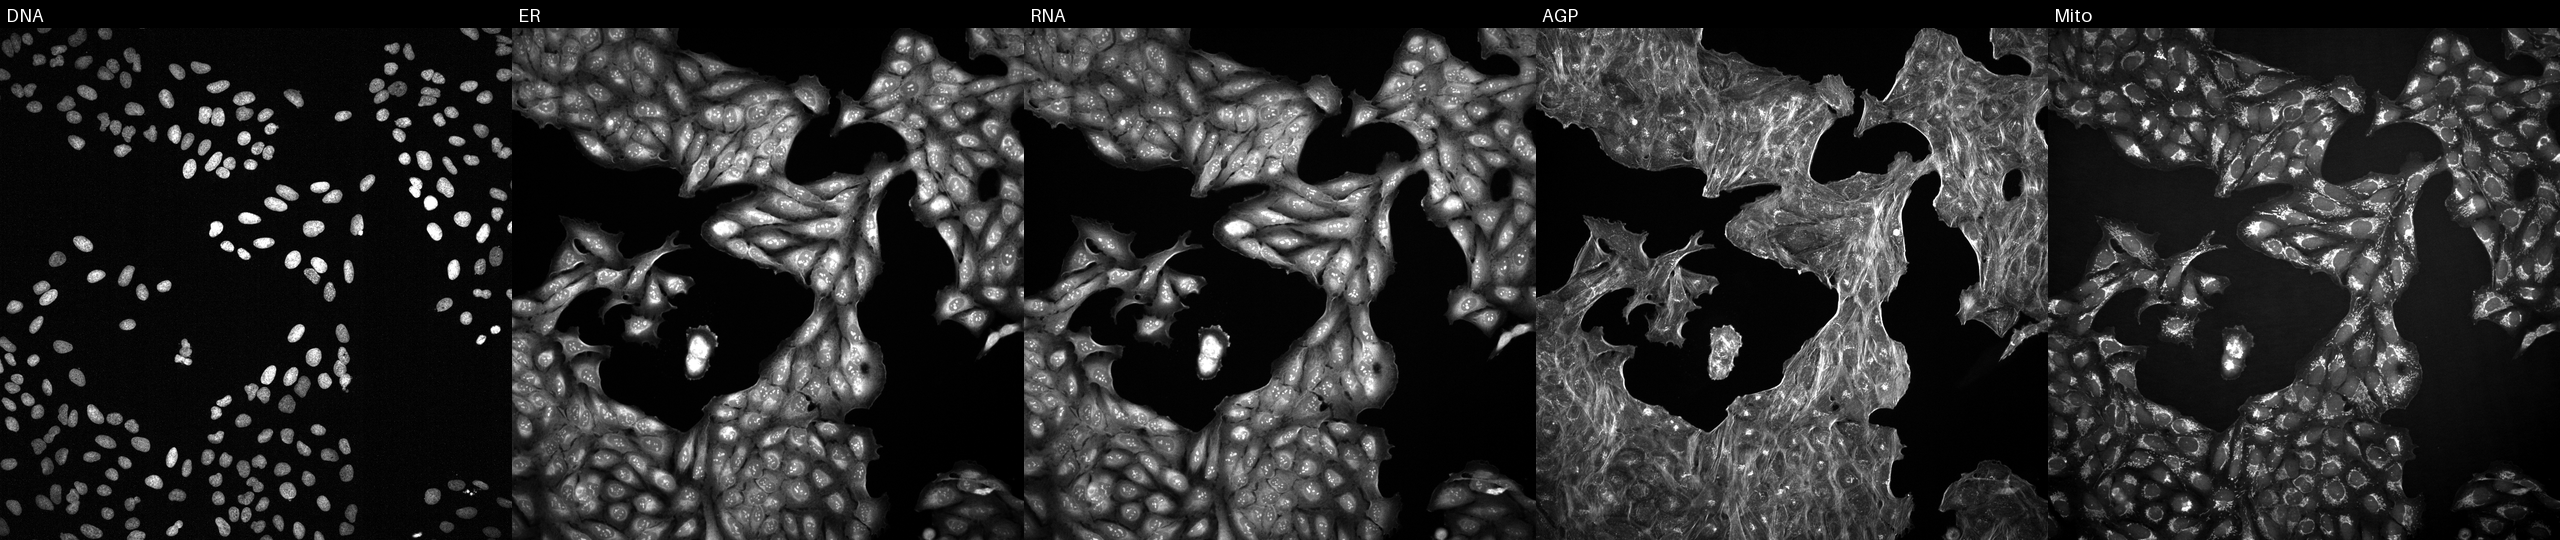
U2OS cells, Cell Painting assay, perturbed with a small-molecule compound (InChIKey JZFPYUNJRRFVQU-UHFFFAOYSA-N) [SMILES: O=C(O)c1ccc[nH]c1=Nc1cccc(C(F)(F)F)c1]. Channels (left→right): Hoechst 33342, concanavalin A, SYTO 14, phalloidin and WGA, MitoTracker. Each panel is percentile-stretched 16-bit fluorescence.